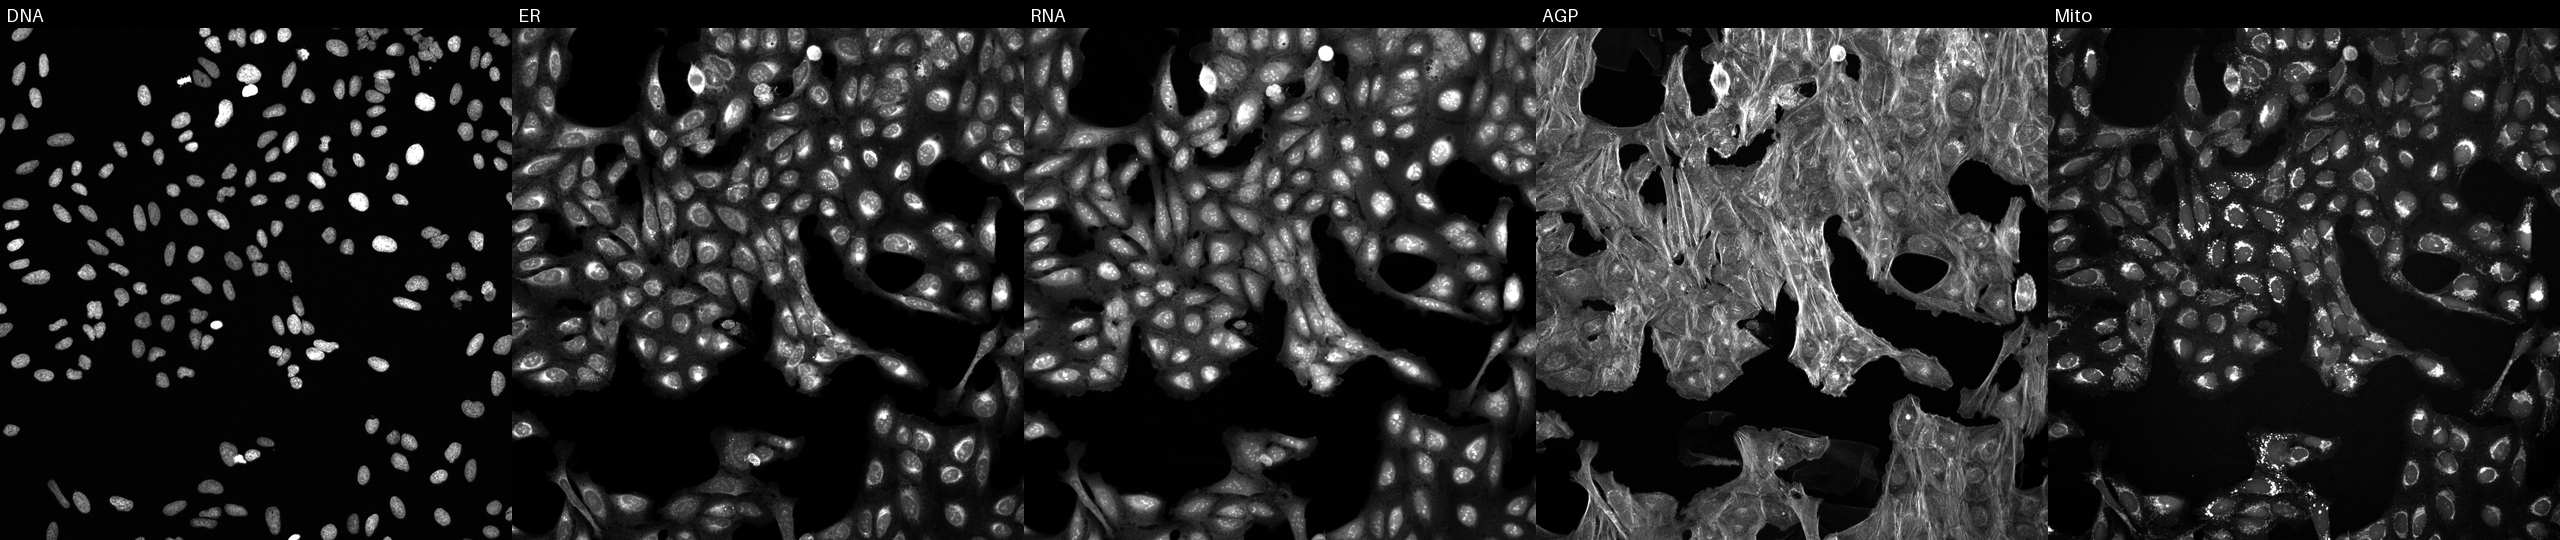
Five-channel Cell Painting image of U2OS cells exposed to DMSO alone as a negative control (JUMP id JCP2022_033924). From left to right: DNA (nuclei); ER (endoplasmic reticulum); RNA (nucleoli and cytoplasmic RNA); AGP (actin cytoskeleton, Golgi, and plasma membrane); Mito (mitochondria). Source 6, plate 110000293081, well F21.